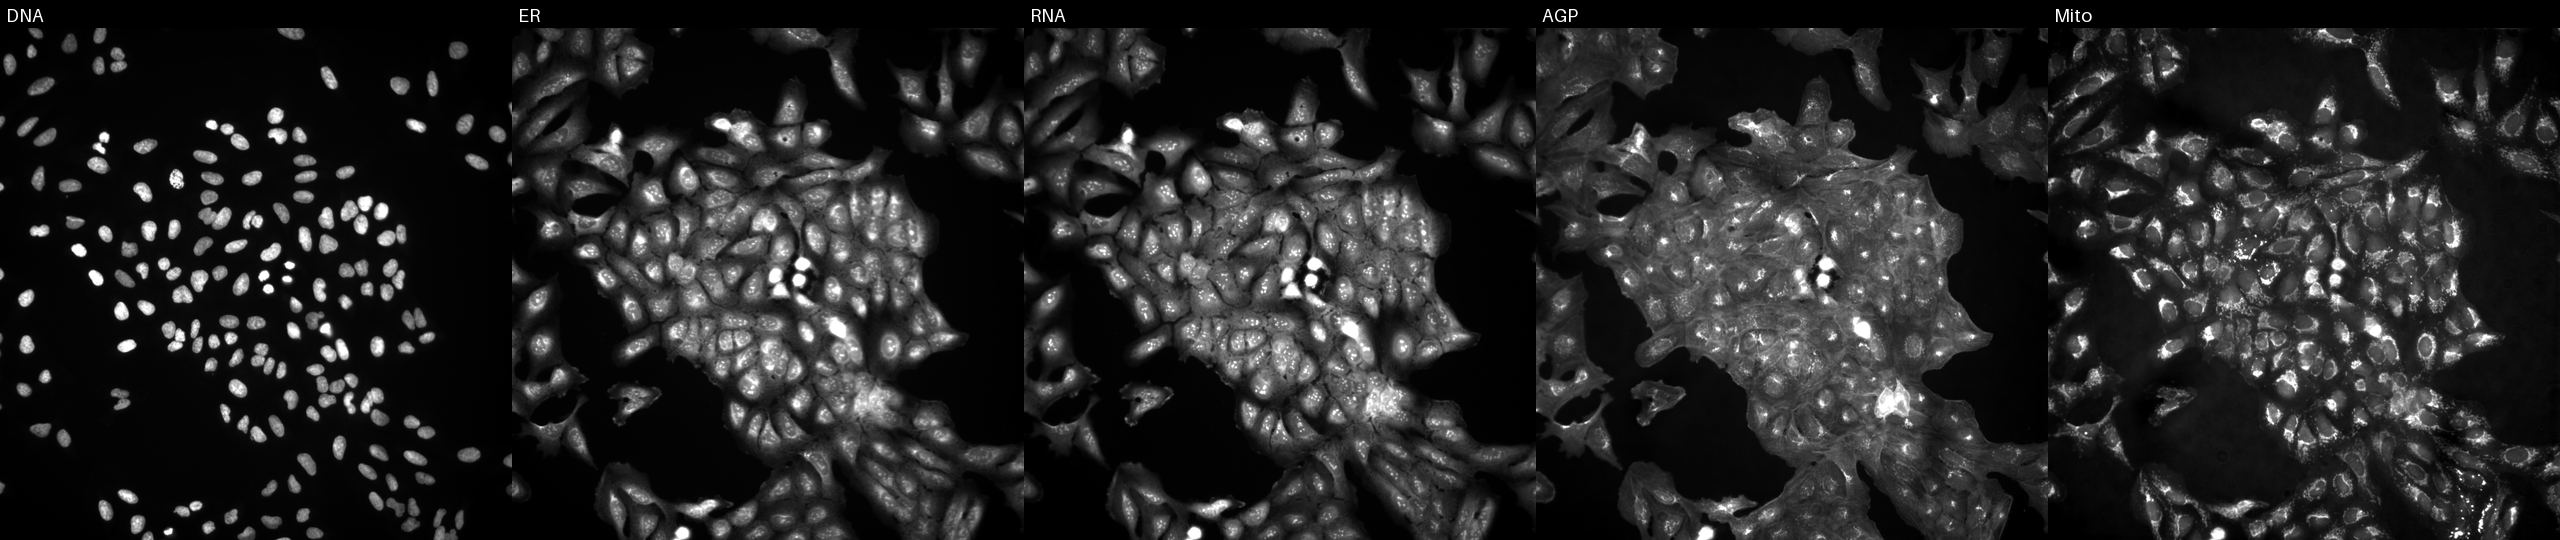
JUMP Cell Painting — ORF plate. U2OS cells in an empty control well (no perturbation). Panels show, left to right, DNA (nuclei); ER (endoplasmic reticulum); RNA (nucleoli and cytoplasmic RNA); AGP (actin cytoskeleton, Golgi, and plasma membrane); Mito (mitochondria). Source 4, plate BR00123946, well F20.